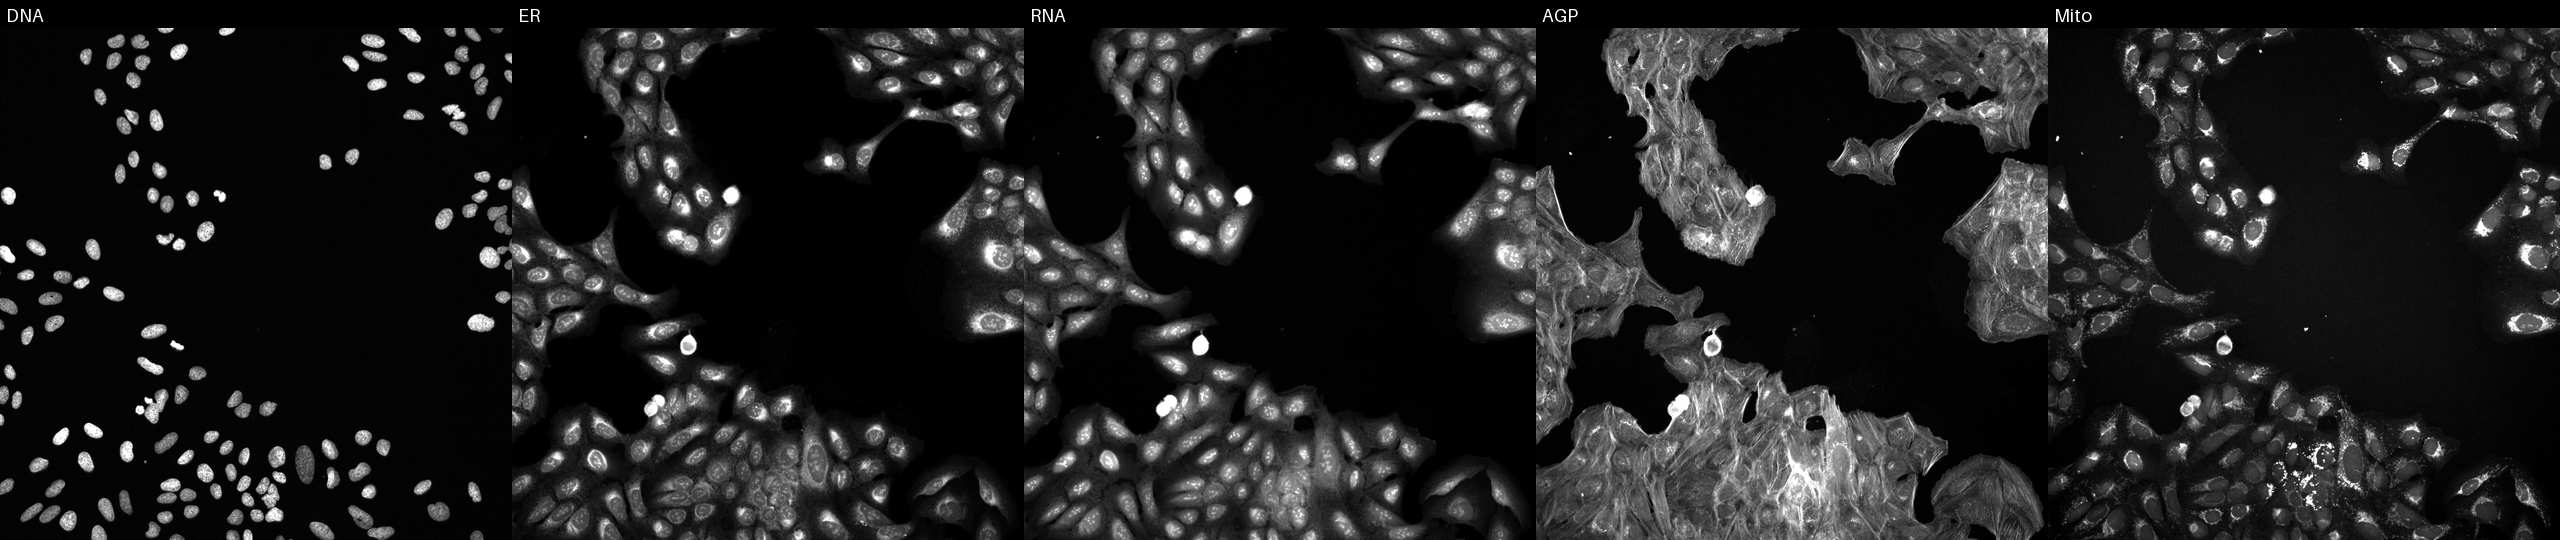
The five panels, left to right, show DNA, ER, RNA, AGP, and Mito. U2OS osteosarcoma cells perturbed with a small-molecule compound (InChIKey NSVXUQVPAHYBRZ-UHFFFAOYSA-N) [SMILES: CCC(=O)N1c2ccc(S(=O)(=O)NC3CCCc4ccccc43)cc2CC1C] (JUMP id JCP2022_061147). Cell Painting assay, JUMP-CP dataset. Source 6, plate 110000293083, well A09.